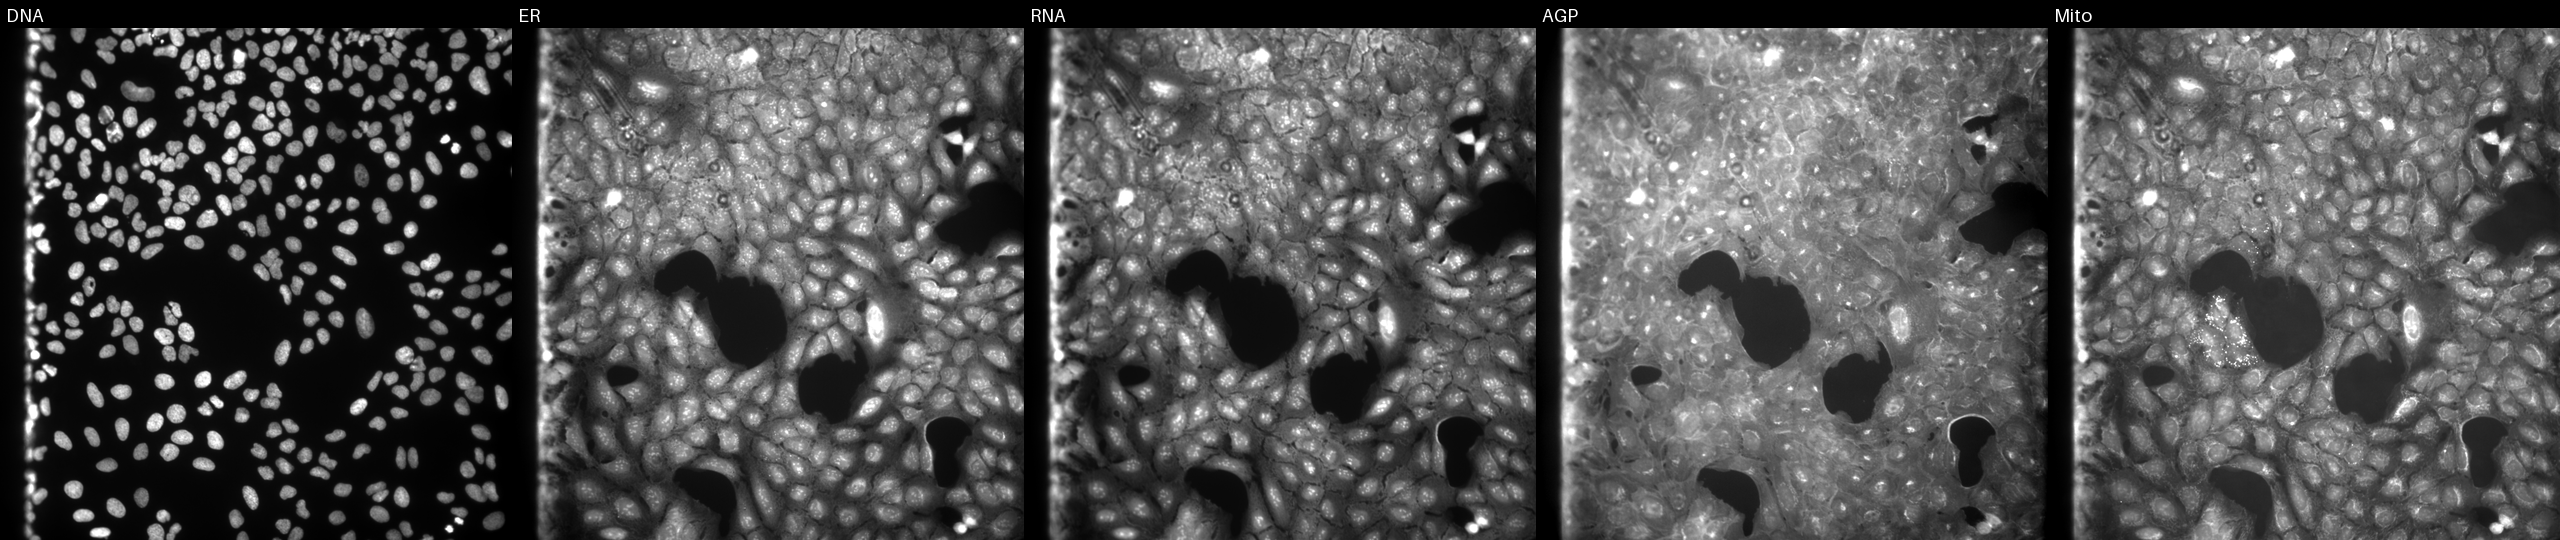
Five-channel Cell Painting image of U2OS cells exposed to a small-molecule compound [SMILES: CS(=O)(=O)N(Cc1ccccc1)c1ccc(C(=O)NCCSc2ccccn2)cc1] (JUMP id JCP2022_065510). From left to right: DNA, ER, RNA, AGP, and Mito. Source 9, plate GR00003382, well E10.